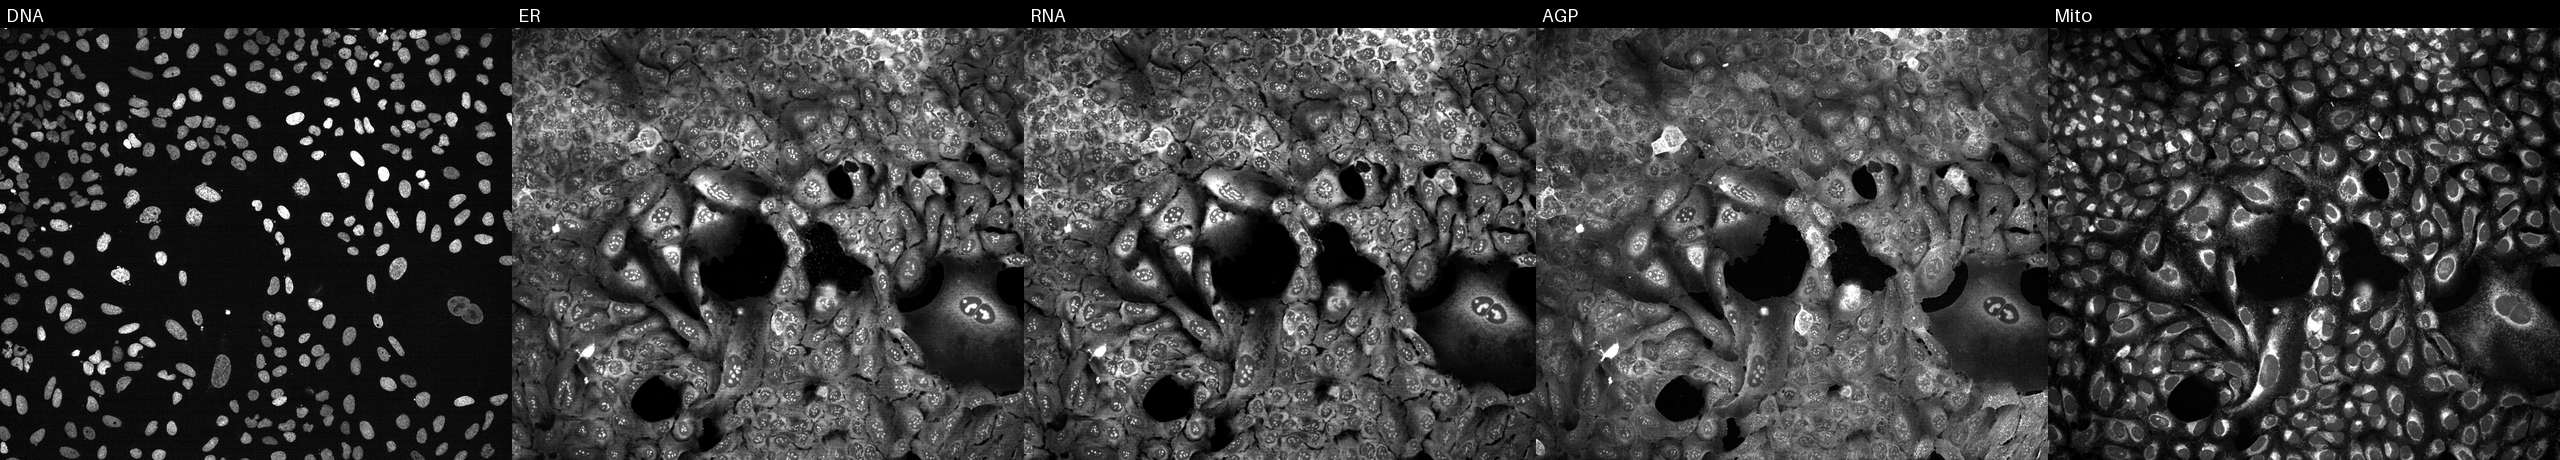
From left to right: Hoechst 33342, concanavalin A, SYTO 14, phalloidin and WGA, MitoTracker. U2OS osteosarcoma cells with ATP6V1B1 knocked out by CRISPR (JUMP id JCP2022_800734). Cell Painting assay, JUMP-CP dataset. Source 13, plate CP-CC9-R4-03, well L18.